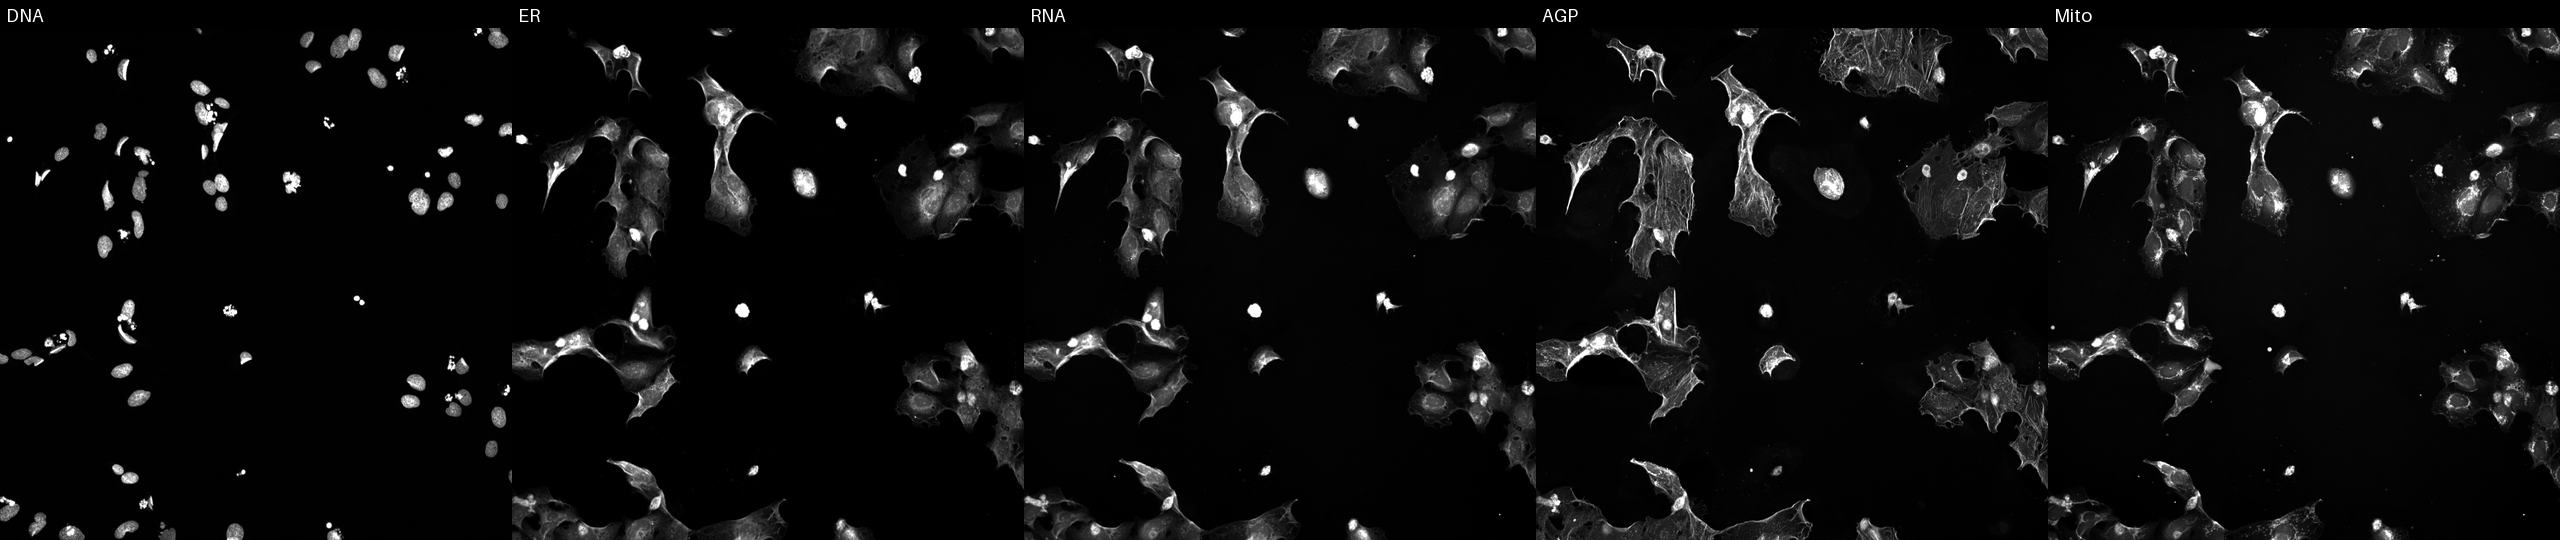
Five-channel Cell Painting image of U2OS cells treated with a small-molecule compound (InChIKey WSMQUUGTQYPVPD-UHFFFAOYSA-N) [SMILES: COc1cccc(-c2cc(F)ccc2C2Cc3[nH]c(=N)nc(C)c3C(=O)N2)n1]. The five panels, left to right, show DNA (nuclei); ER (endoplasmic reticulum); RNA (nucleoli and cytoplasmic RNA); AGP (actin cytoskeleton, Golgi, and plasma membrane); Mito (mitochondria).